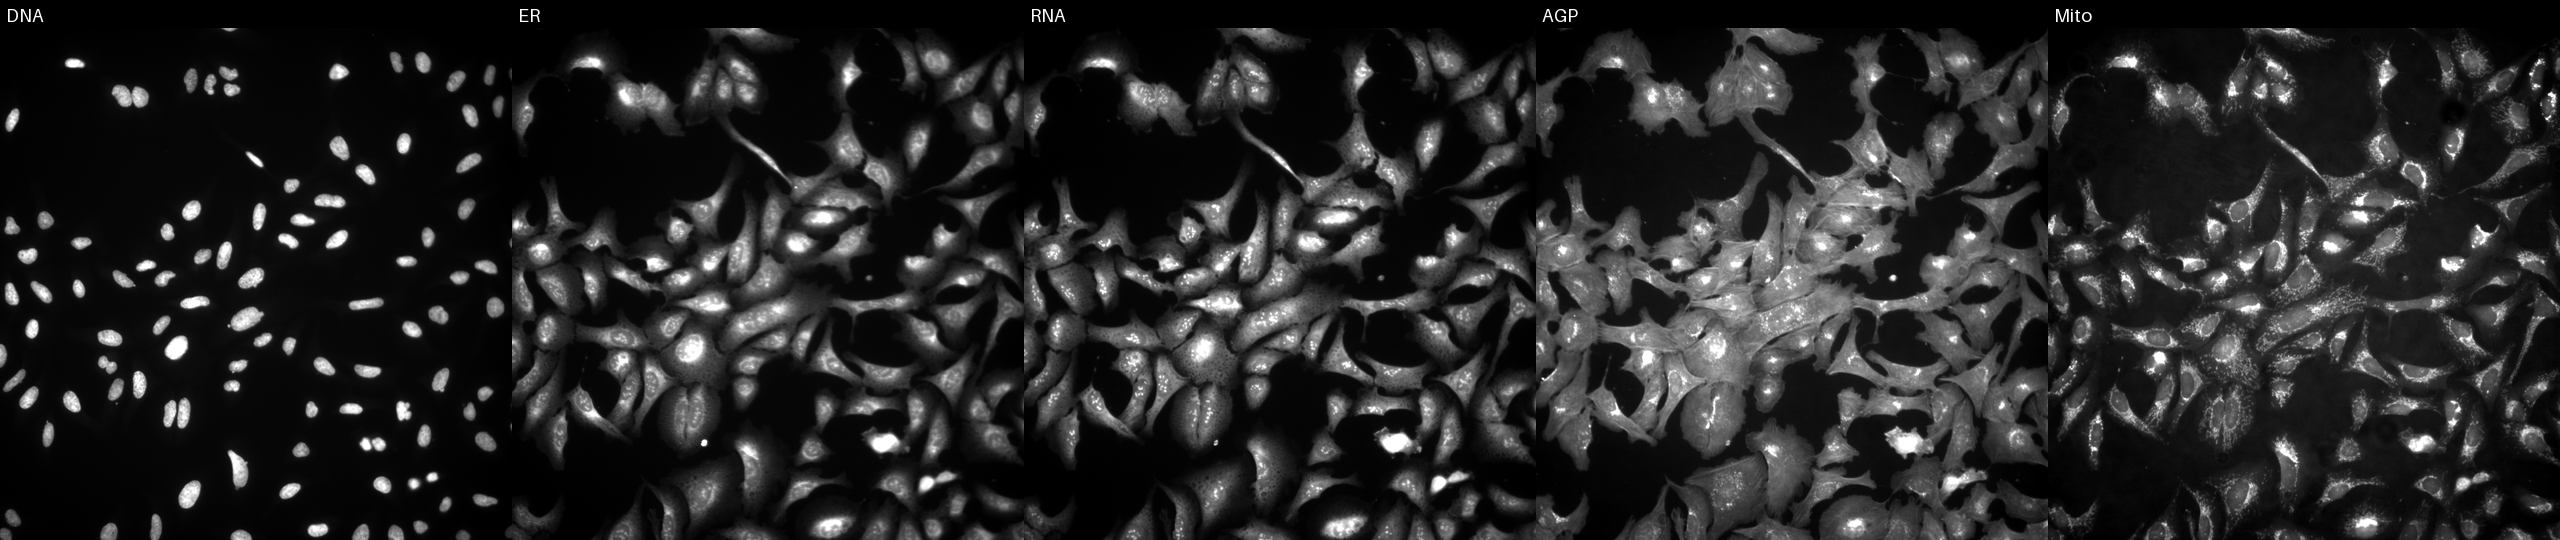
This image strip shows the five Cell Painting channels for a single field of U2OS cells transduced with an ORF construct for NOXO1. The five panels, left to right, show Hoechst 33342, concanavalin A, SYTO 14, phalloidin and WGA, MitoTracker.